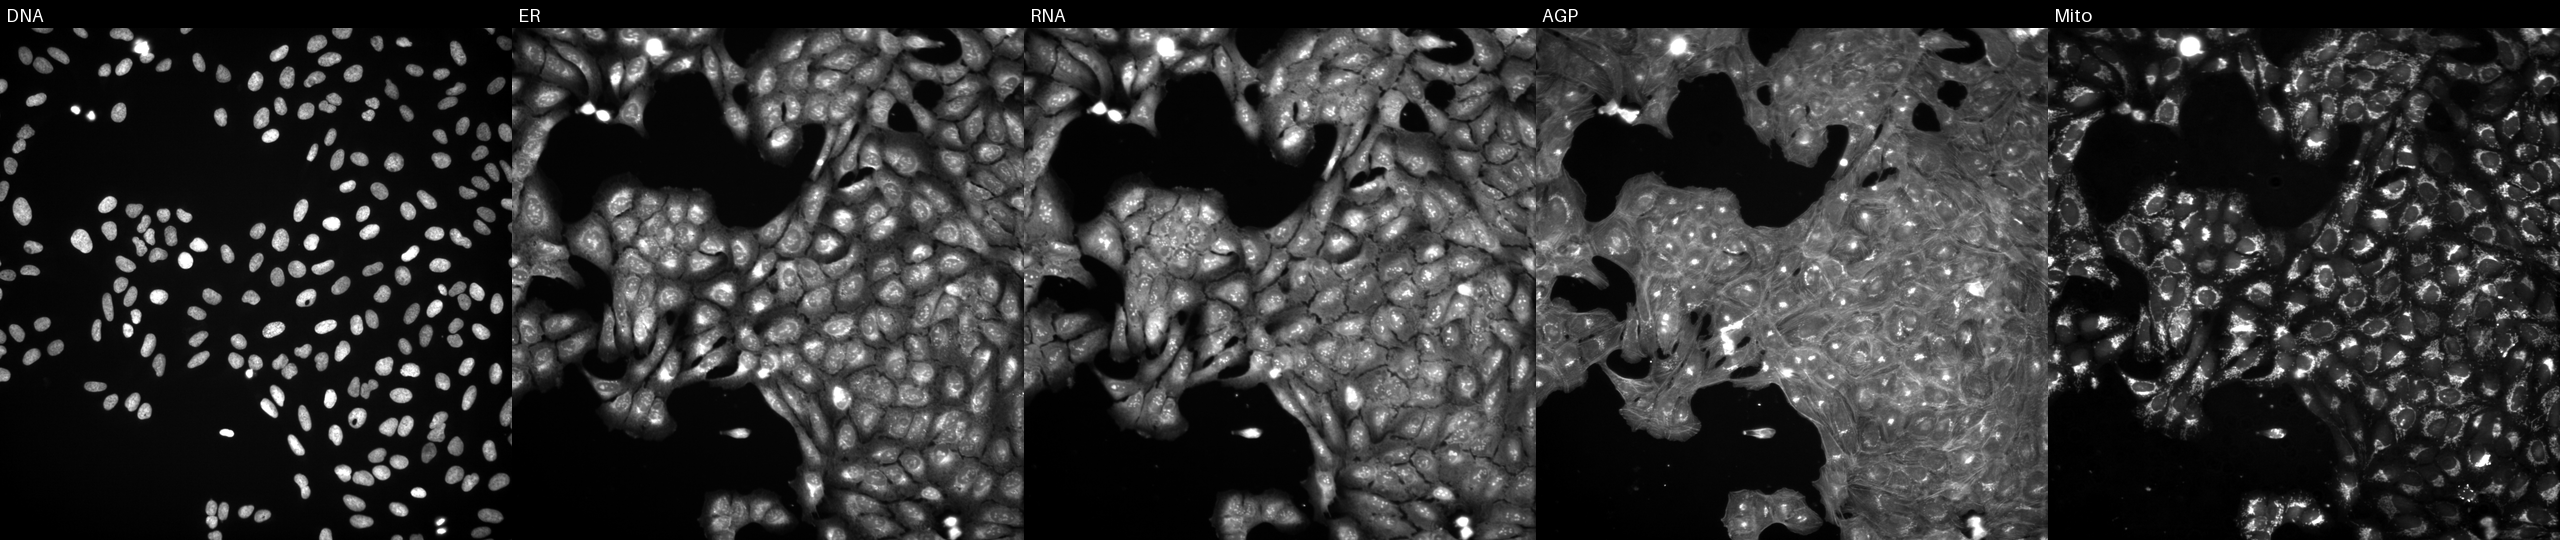
High-content fluorescence microscopy (Cell Painting). Cell line: U2OS. Perturbation: perturbed with a small-molecule compound (InChIKey WUMIAGIXRMYTIN-UHFFFAOYSA-N) (JUMP id JCP2022_101288). From left to right: DNA (nuclei); ER (endoplasmic reticulum); RNA (nucleoli and cytoplasmic RNA); AGP (actin cytoskeleton, Golgi, and plasma membrane); Mito (mitochondria).